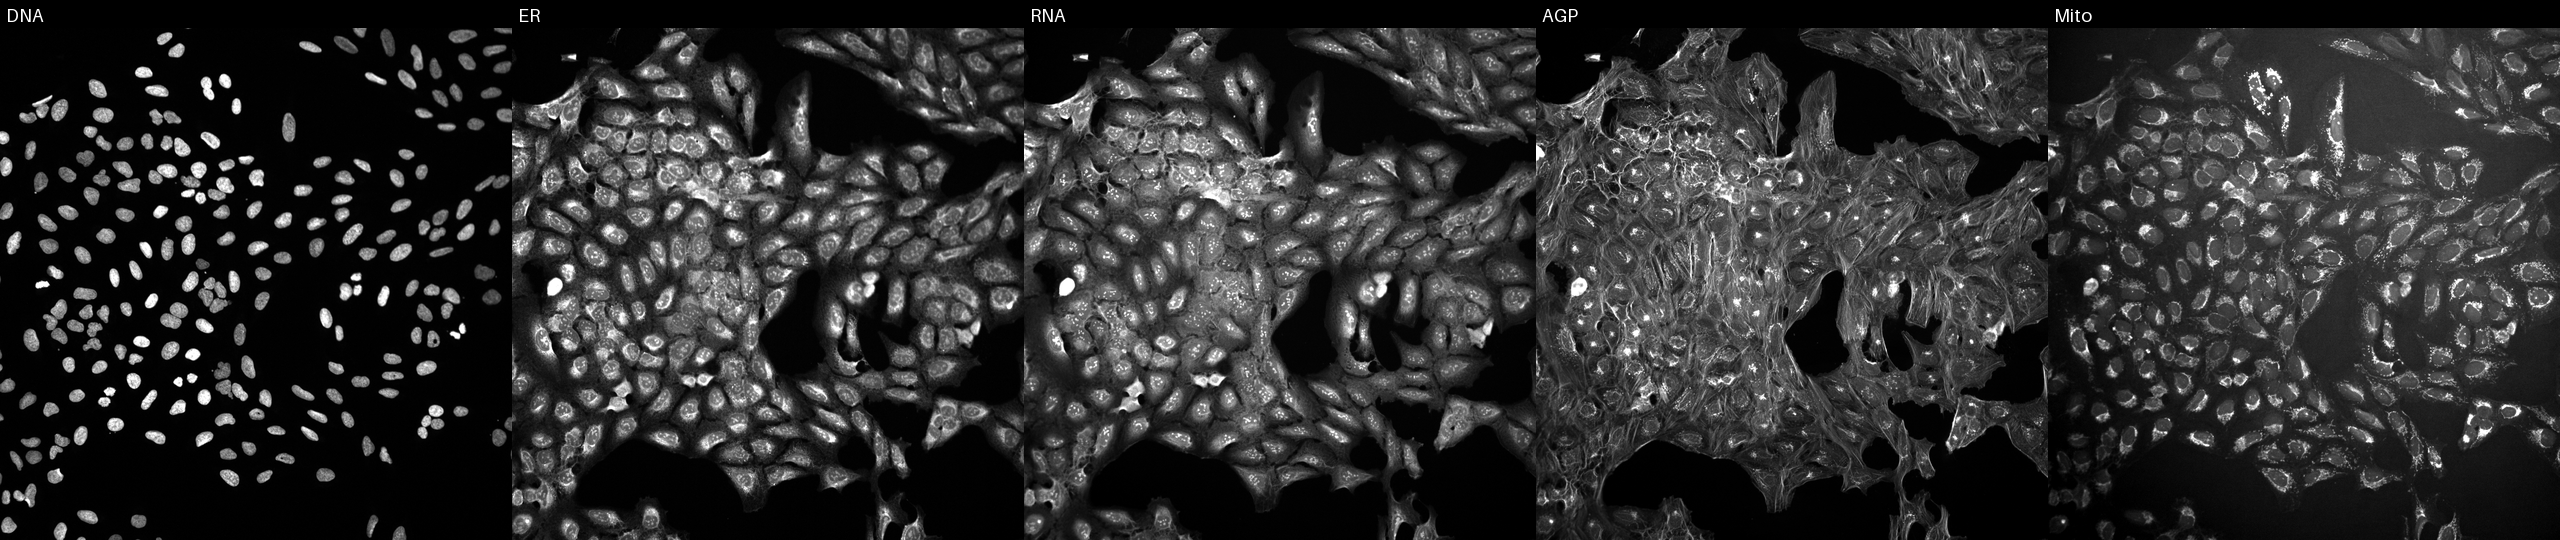
This image strip shows the five Cell Painting channels for a single field of U2OS cells in an empty control well (no perturbation) (JUMP id JCP2022_999999). Channels (left→right): Hoechst 33342, concanavalin A, SYTO 14, phalloidin and WGA, MitoTracker. Source 10, plate Dest210531-152324, well C15.